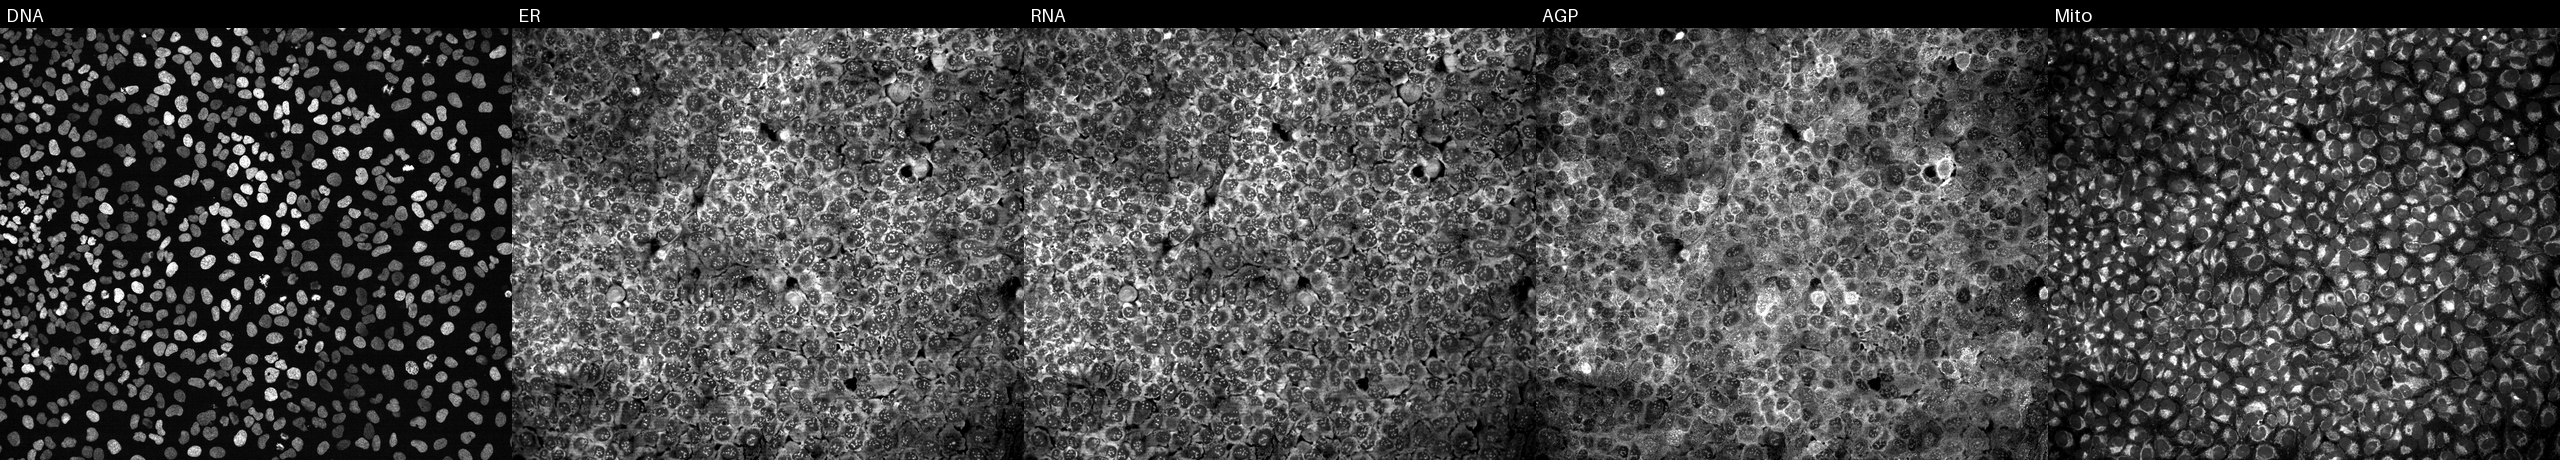
This image strip shows the five Cell Painting channels for a single field of U2OS cells with no CRISPR guide (negative control) (JUMP id JCP2022_800001). From left to right: Hoechst 33342, concanavalin A, SYTO 14, phalloidin and WGA, MitoTracker. Source 13, plate CP-CC9-R4-03, well M23.